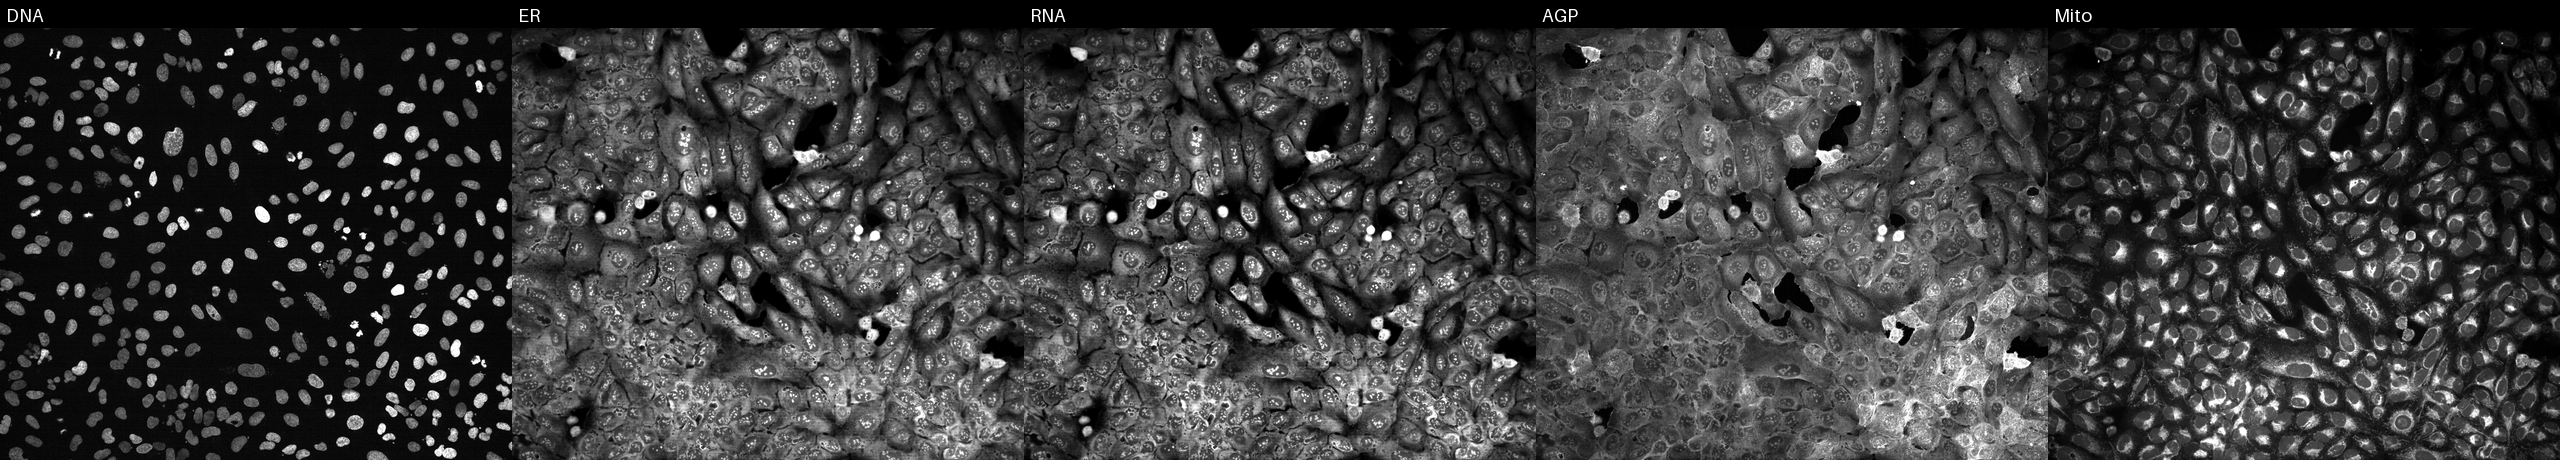
This image strip shows the five Cell Painting channels for a single field of U2OS cells CRISPR-edited to disrupt COX7A2L. Panels show, left to right, DNA (nuclei); ER (endoplasmic reticulum); RNA (nucleoli and cytoplasmic RNA); AGP (actin cytoskeleton, Golgi, and plasma membrane); Mito (mitochondria).